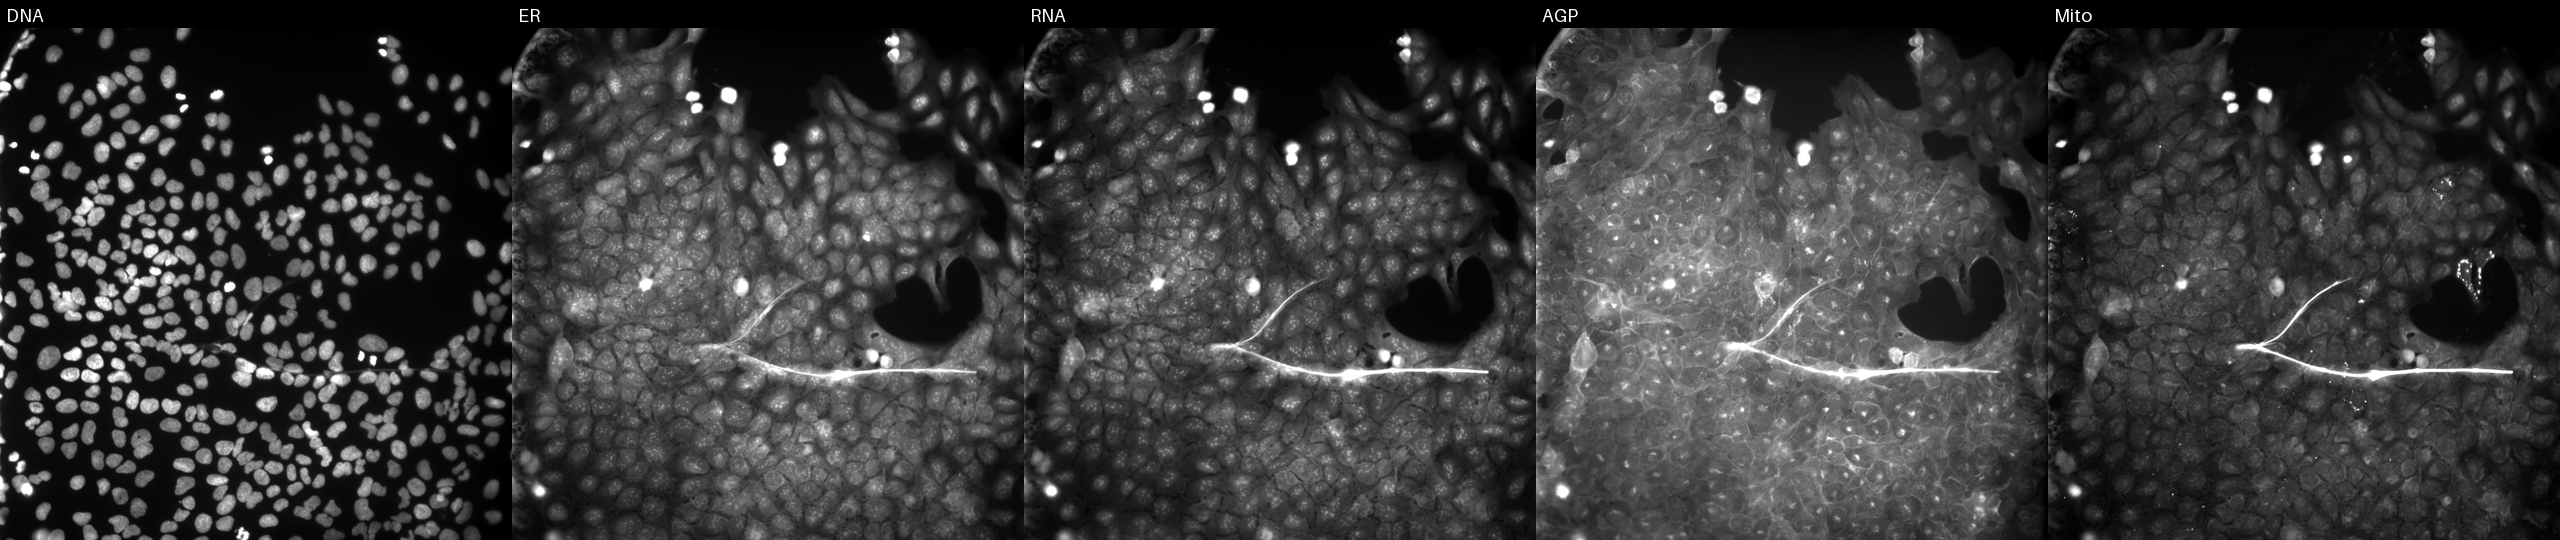
U2OS cells, Cell Painting assay, exposed to a small-molecule compound. The five panels, left to right, show Hoechst 33342, concanavalin A, SYTO 14, phalloidin and WGA, MitoTracker. Each panel is percentile-stretched 16-bit fluorescence. Source 9, plate GR00003382, well AF05.